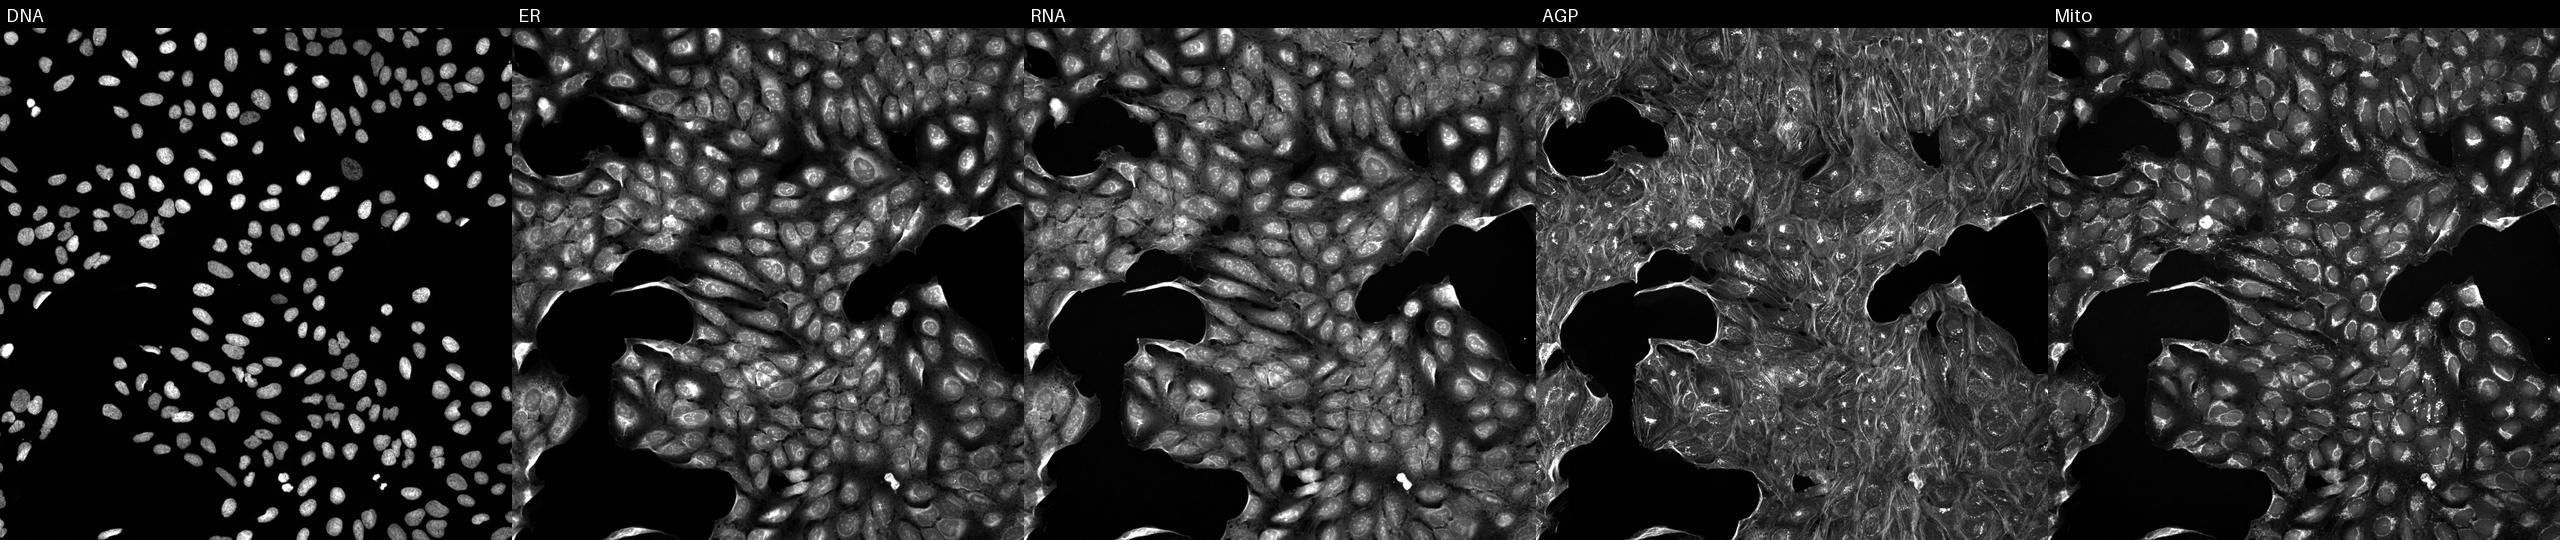
Five-channel Cell Painting image of U2OS cells perturbed with a small-molecule compound (InChIKey VUIRVWPJNKZOSS-UHFFFAOYSA-N) (JUMP id JCP2022_096342). Channels (left→right): Hoechst 33342, concanavalin A, SYTO 14, phalloidin and WGA, MitoTracker. Source 5, plate ACPJUM012, well D15.